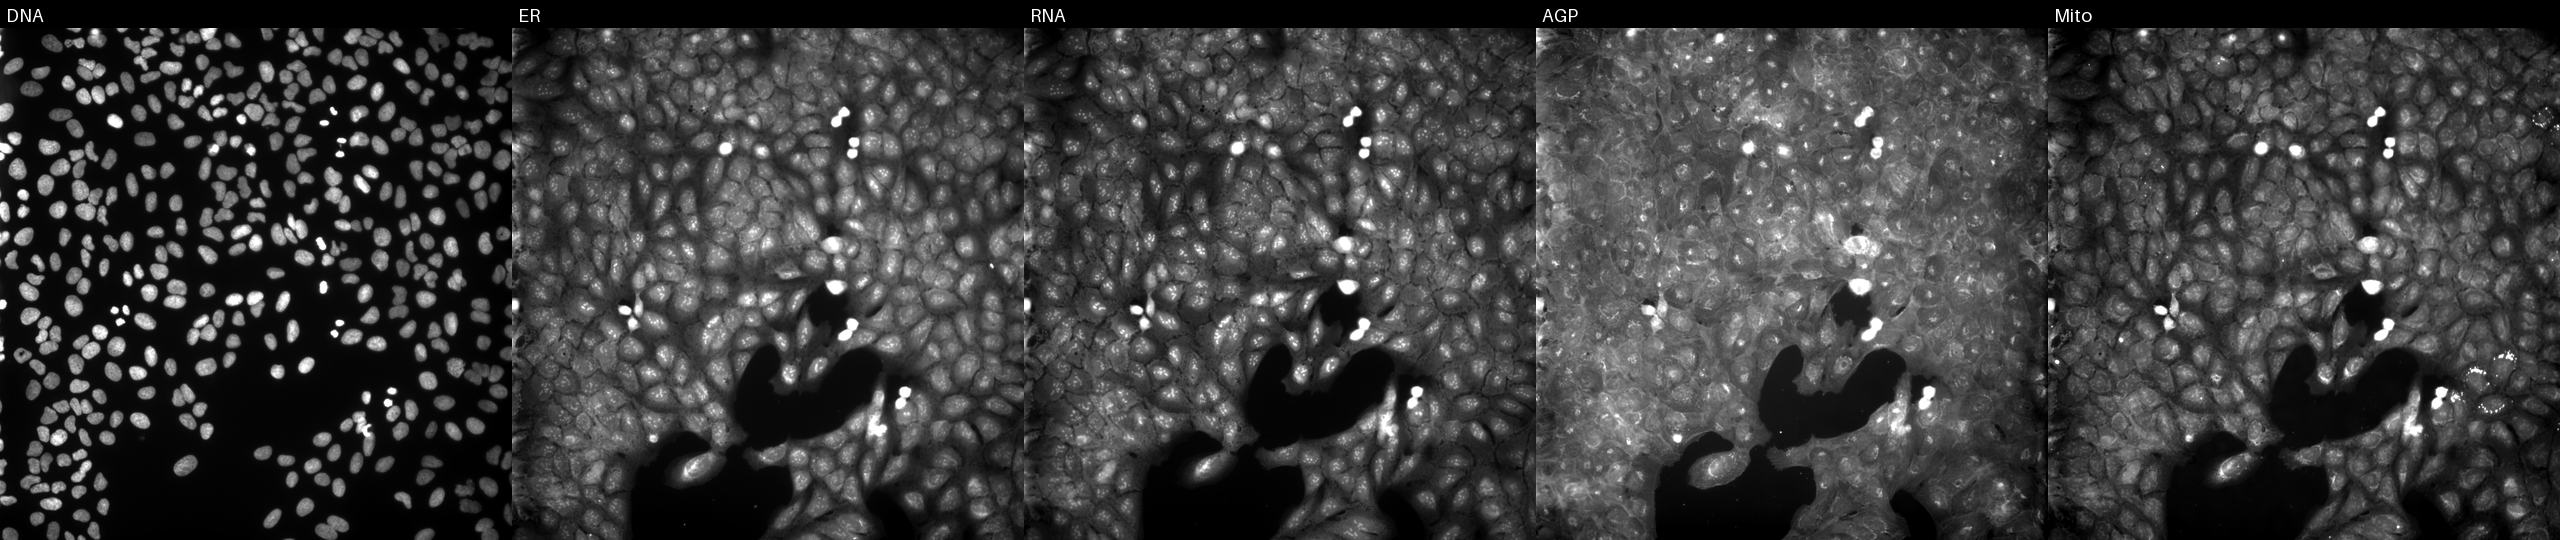
JUMP Cell Painting — COMPOUND plate. U2OS cells treated with a small-molecule compound (InChIKey SZBHUEXHIXASTF-UHFFFAOYSA-N) (JUMP id JCP2022_086508). Panels show, left to right, Hoechst 33342, concanavalin A, SYTO 14, phalloidin and WGA, MitoTracker. Source 9, plate GR00003382, well N18.